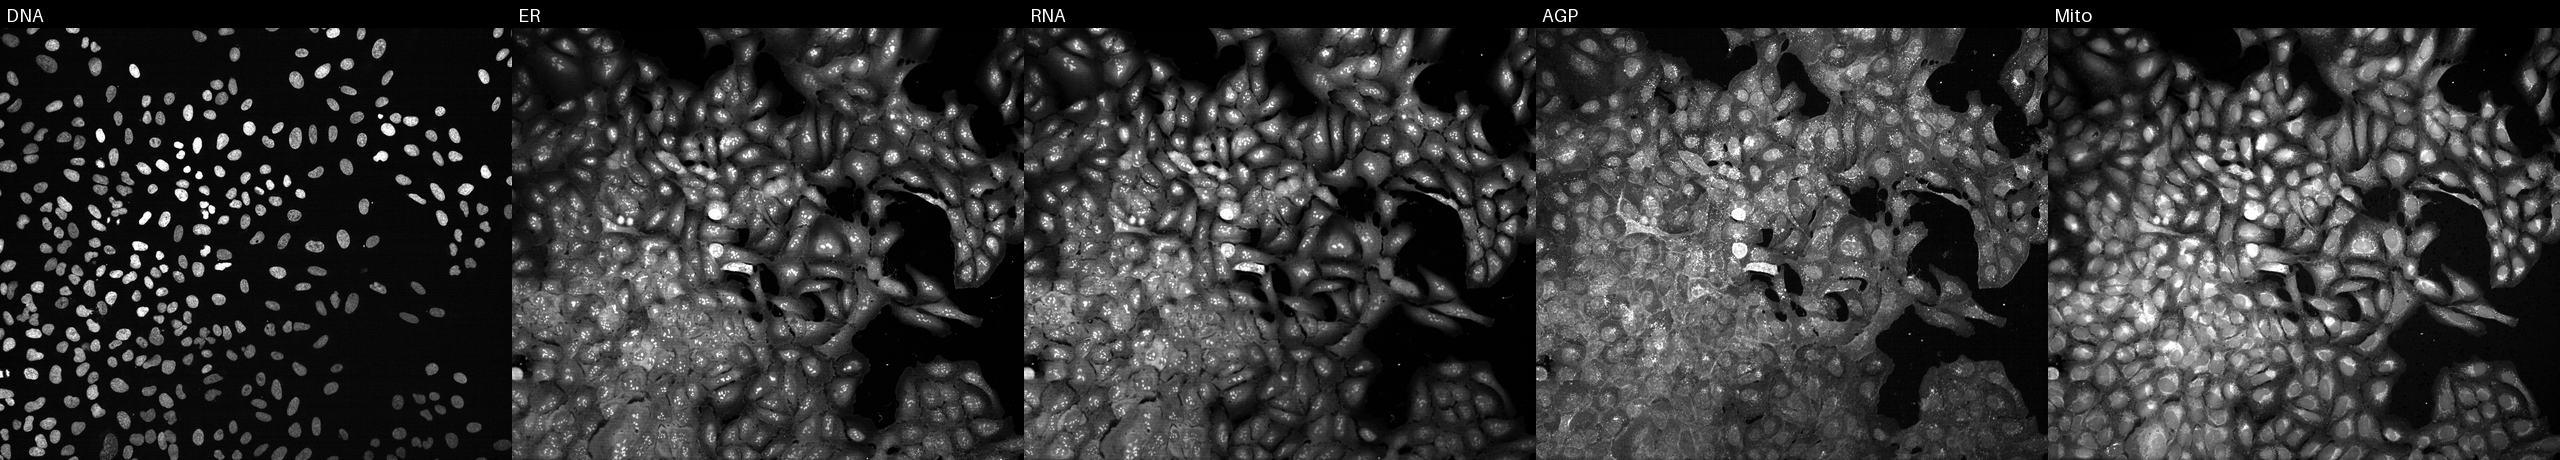
The five panels, left to right, show DNA (nuclei); ER (endoplasmic reticulum); RNA (nucleoli and cytoplasmic RNA); AGP (actin cytoskeleton, Golgi, and plasma membrane); Mito (mitochondria). U2OS osteosarcoma cells with TMLHE knocked out by CRISPR. Cell Painting assay, JUMP-CP dataset. Source 13, plate CP-CC9-R1-02, well O15.